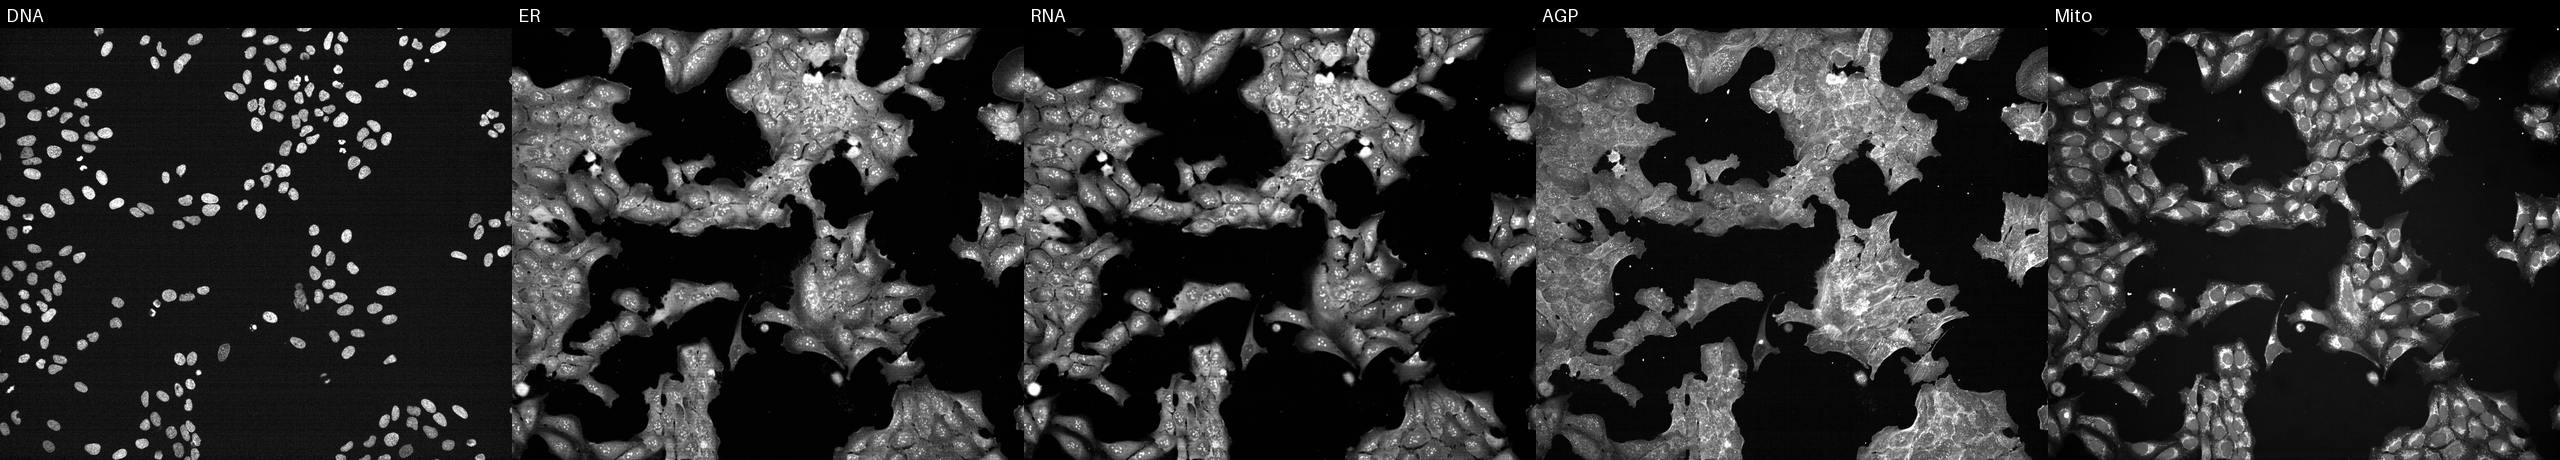
From left to right: DNA (nuclei); ER (endoplasmic reticulum); RNA (nucleoli and cytoplasmic RNA); AGP (actin cytoskeleton, Golgi, and plasma membrane); Mito (mitochondria). U2OS osteosarcoma cells exposed to a small-molecule compound (InChIKey JPGQOUSTVILISH-UHFFFAOYSA-N). Cell Painting assay, JUMP-CP dataset. Source 7, plate CP3-SC1-25, well G08.